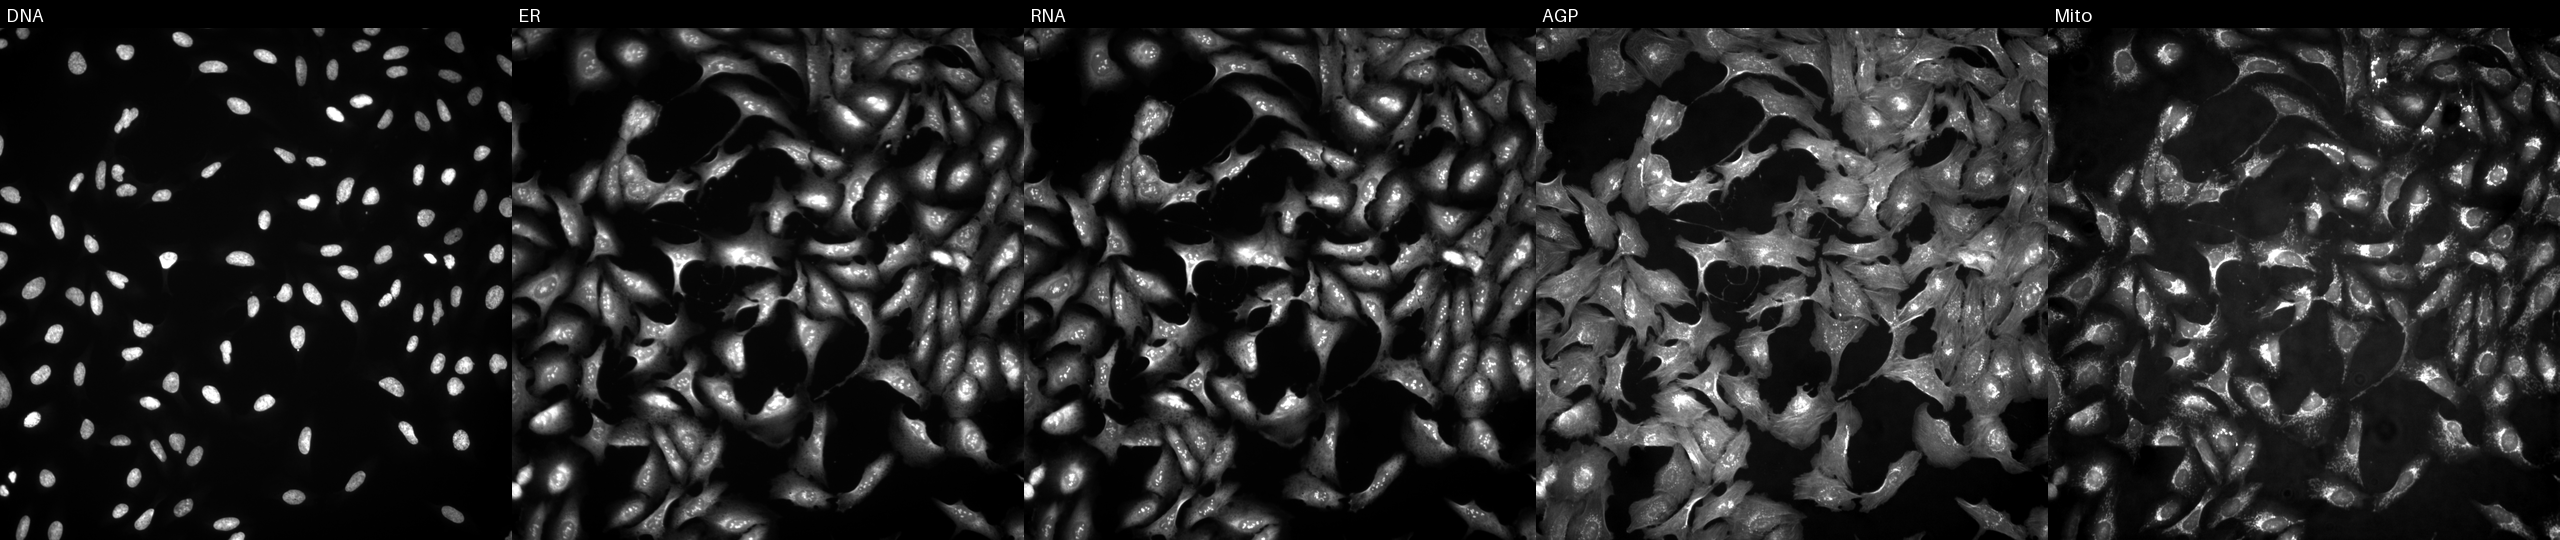
High-content fluorescence microscopy (Cell Painting). Cell line: U2OS. Perturbation: expressing LacZ (ORF negative control) (JUMP id JCP2022_915131). Panels show, left to right, DNA (nuclei); ER (endoplasmic reticulum); RNA (nucleoli and cytoplasmic RNA); AGP (actin cytoskeleton, Golgi, and plasma membrane); Mito (mitochondria).